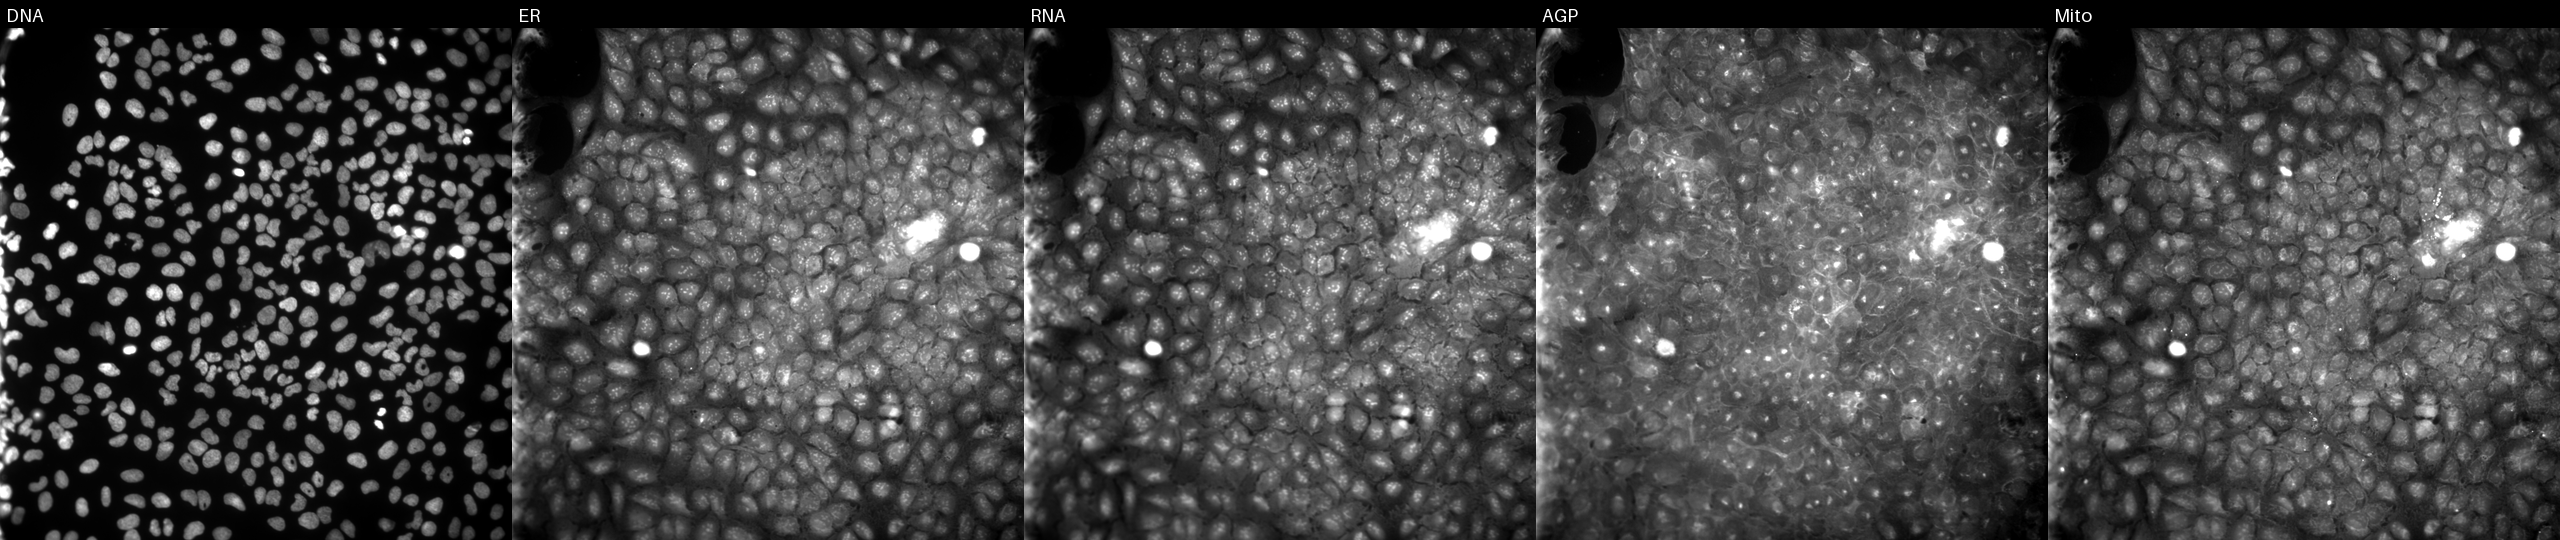
Panels show, left to right, DNA, ER, RNA, AGP, and Mito. U2OS osteosarcoma cells treated with a small-molecule compound (InChIKey SKBKYSWCKDUCNN-UHFFFAOYSA-N) (JUMP id JCP2022_083765). Cell Painting assay, JUMP-CP dataset.